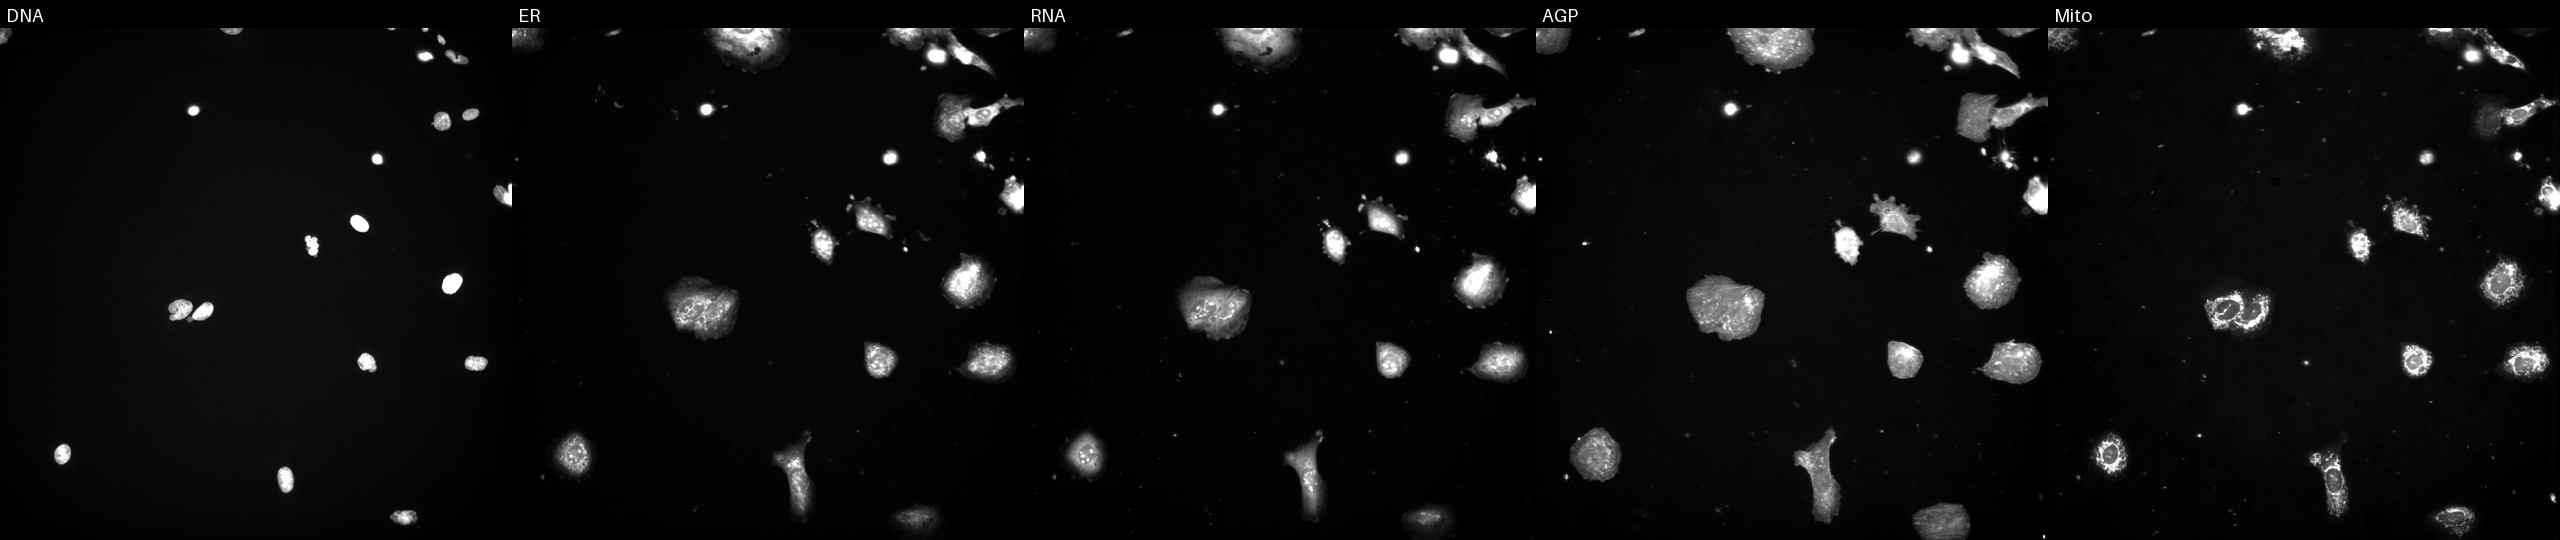
High-content fluorescence microscopy (Cell Painting). Cell line: U2OS. Perturbation: treated with a small-molecule compound (InChIKey KSINNJSNPXGHAP-UHFFFAOYSA-N) (JUMP id JCP2022_046696). From left to right: DNA, ER, RNA, AGP, and Mito.